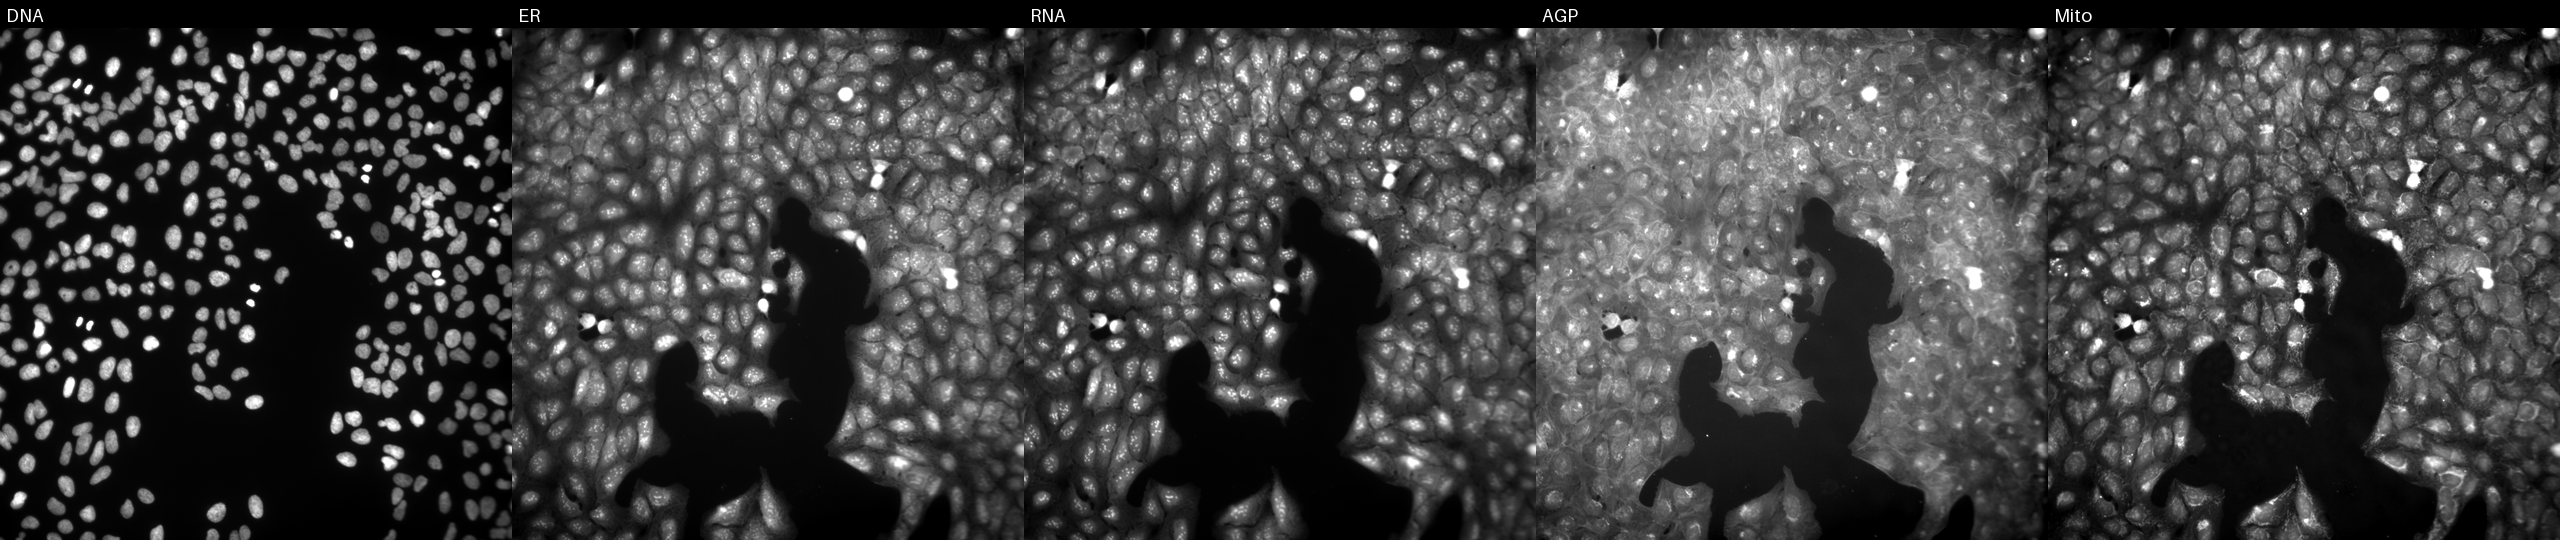
High-content fluorescence microscopy (Cell Painting). Cell line: U2OS. Perturbation: exposed to a small-molecule compound (InChIKey NVBGDBKGGANZFC-UHFFFAOYSA-N). Channels (left→right): DNA (nuclei); ER (endoplasmic reticulum); RNA (nucleoli and cytoplasmic RNA); AGP (actin cytoskeleton, Golgi, and plasma membrane); Mito (mitochondria).